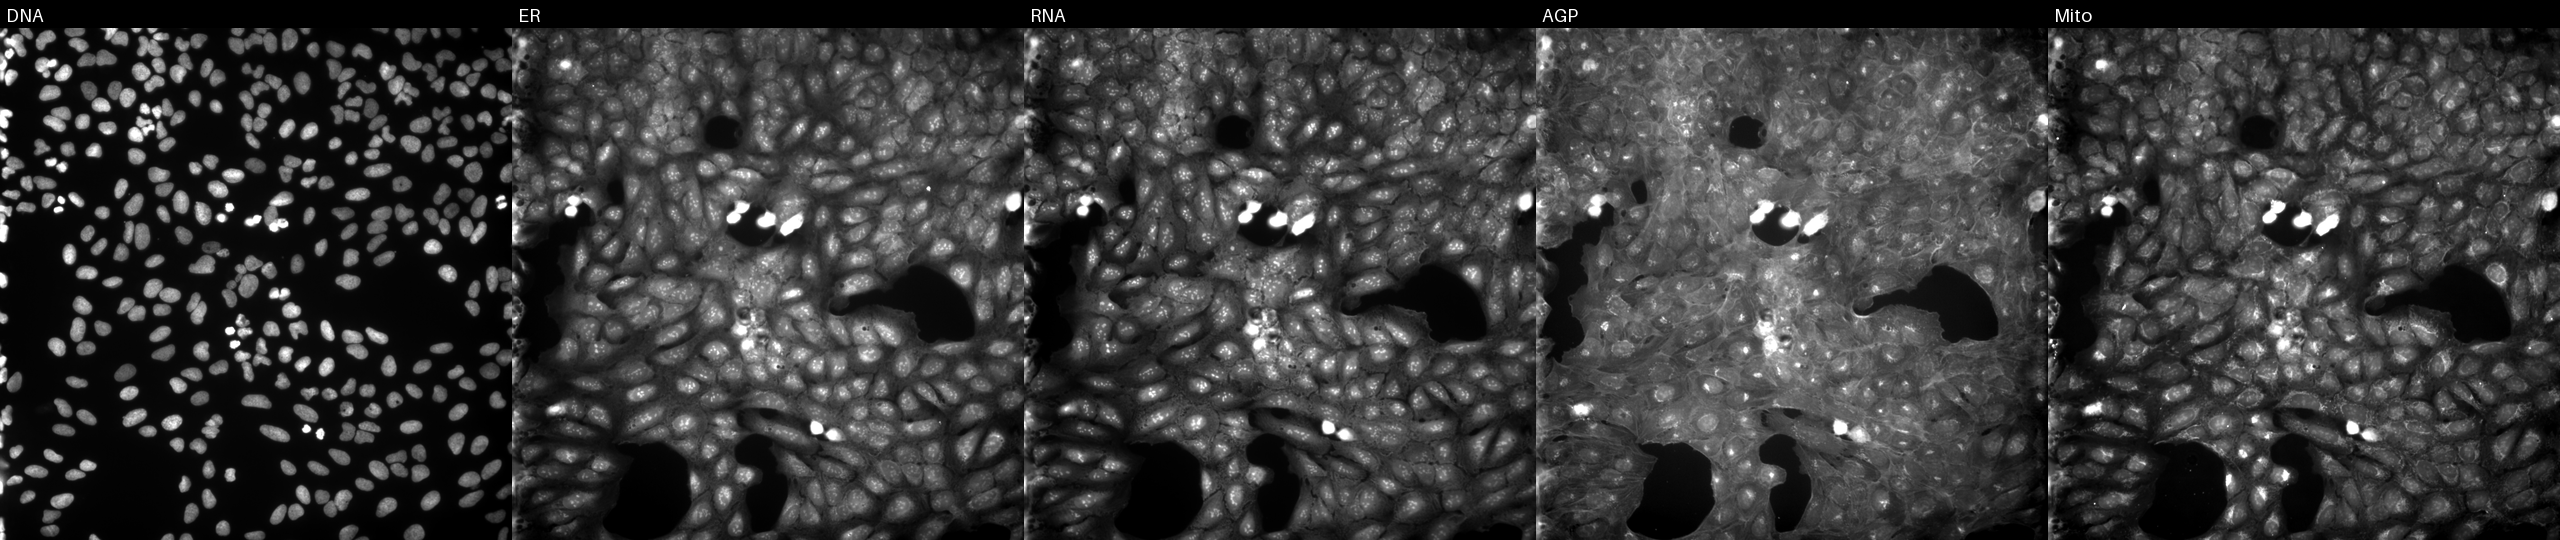
JUMP Cell Painting — COMPOUND plate. U2OS cells exposed to a small-molecule compound (InChIKey PYGCXWXIHFGLGK-UHFFFAOYSA-N). The five panels, left to right, show Hoechst 33342, concanavalin A, SYTO 14, phalloidin and WGA, MitoTracker.